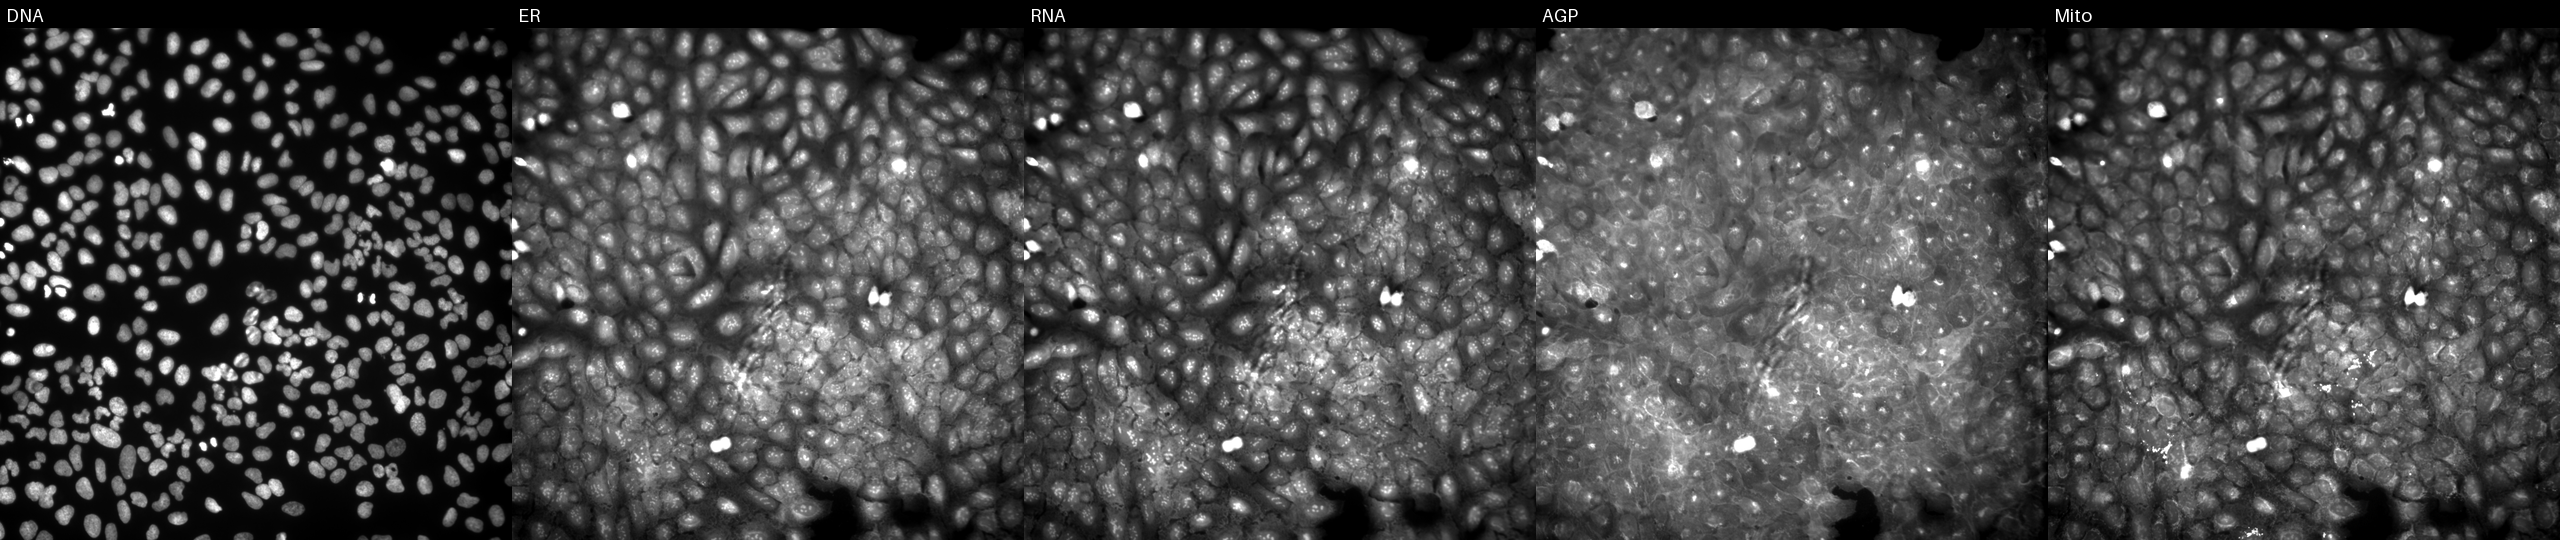
U2OS cells, Cell Painting assay, perturbed with a small-molecule compound (InChIKey BEGHBZIOVHCEFJ-UHFFFAOYSA-N) (JUMP id JCP2022_005748). From left to right: Hoechst 33342, concanavalin A, SYTO 14, phalloidin and WGA, MitoTracker. Each panel is percentile-stretched 16-bit fluorescence. Source 9, plate GR00003382, well Y36.